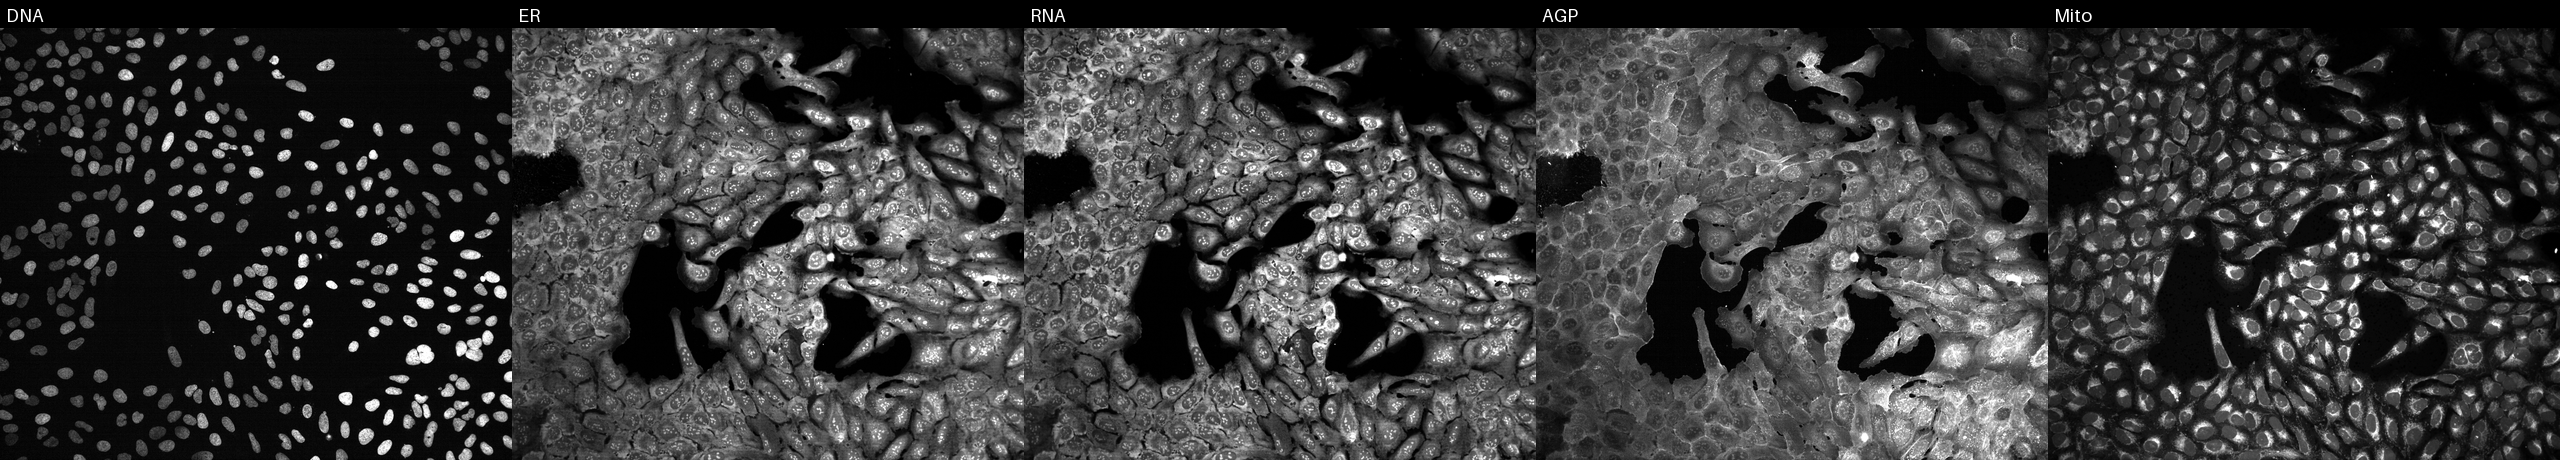
This image strip shows the five Cell Painting channels for a single field of U2OS cells with no CRISPR guide (negative control). The five panels, left to right, show DNA (nuclei); ER (endoplasmic reticulum); RNA (nucleoli and cytoplasmic RNA); AGP (actin cytoskeleton, Golgi, and plasma membrane); Mito (mitochondria).